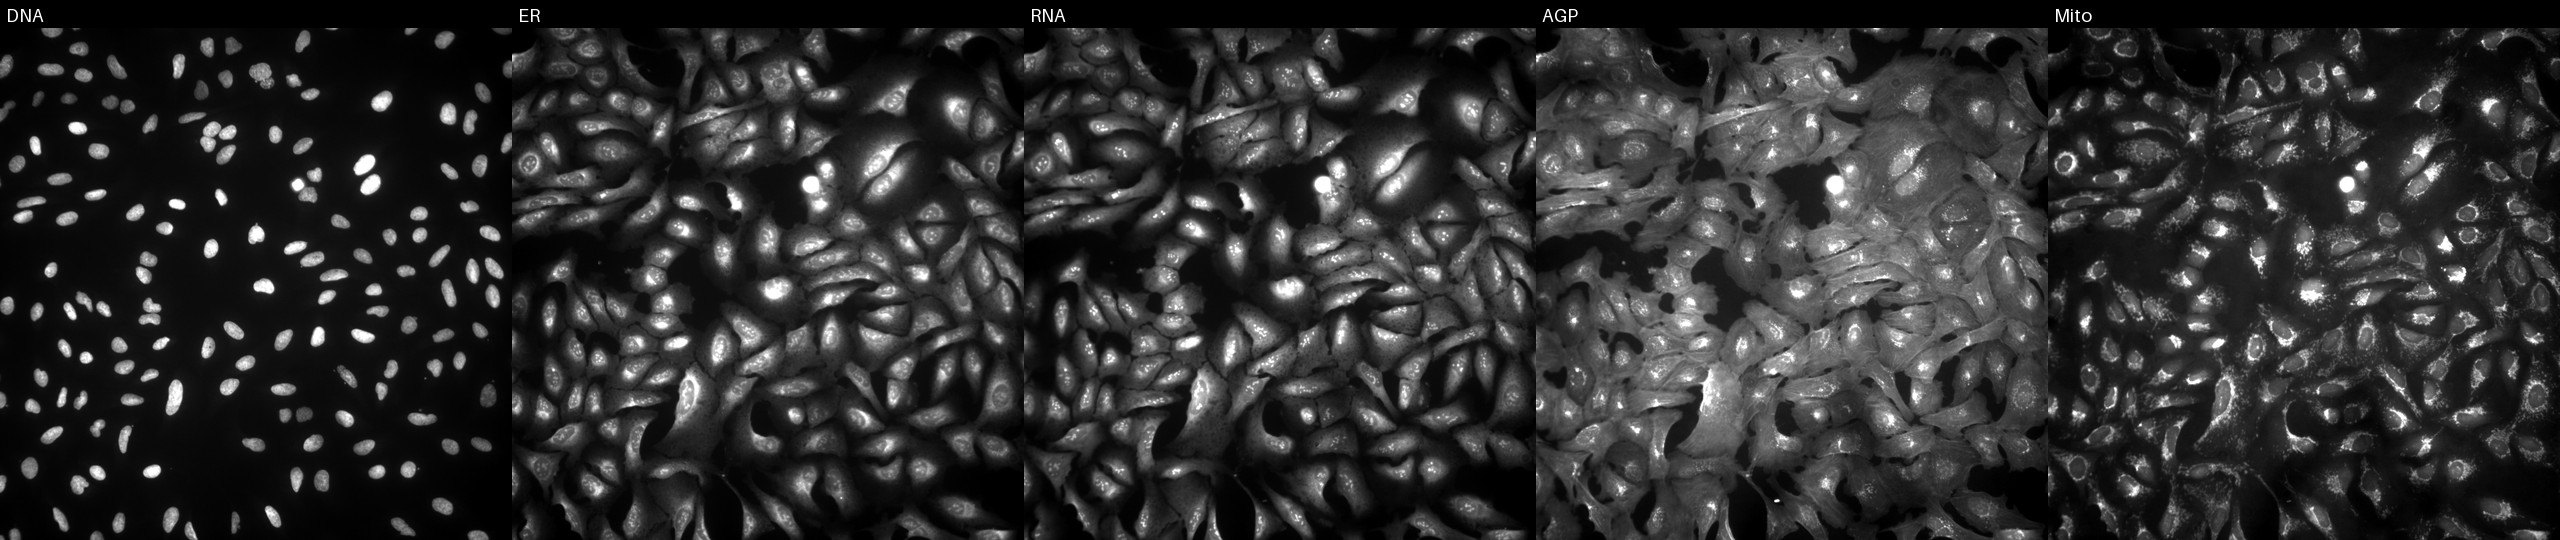
From left to right: Hoechst 33342, concanavalin A, SYTO 14, phalloidin and WGA, MitoTracker. U2OS osteosarcoma cells overexpressing CUL5 via ORF transduction. Cell Painting assay, JUMP-CP dataset.